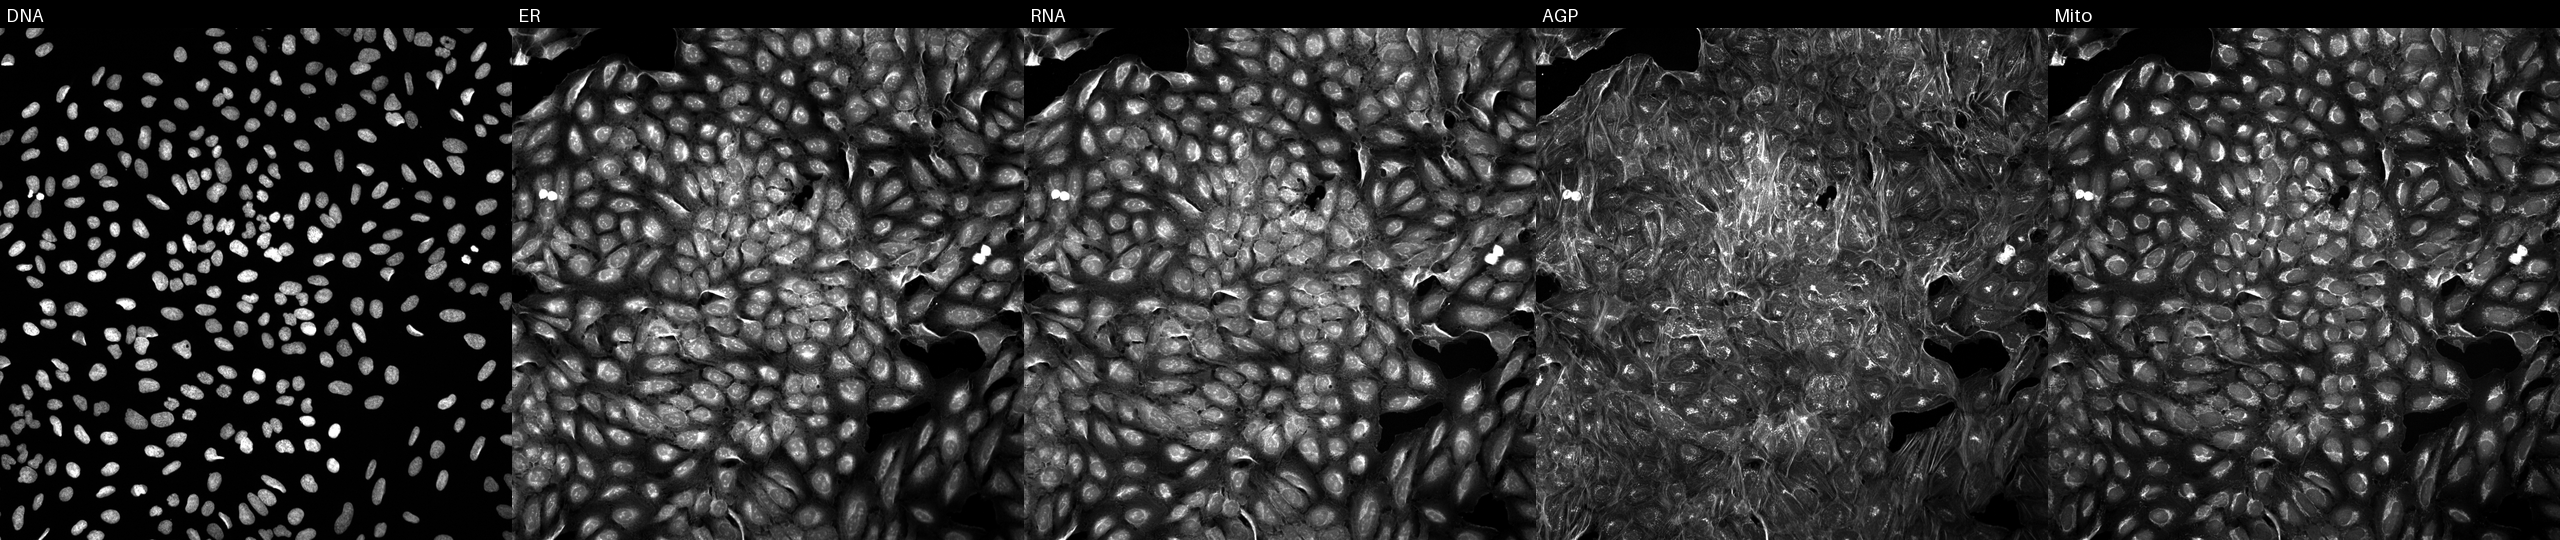
JUMP Cell Painting — COMPOUND plate. U2OS cells exposed to a small-molecule compound. Panels show, left to right, DNA, ER, RNA, AGP, and Mito.